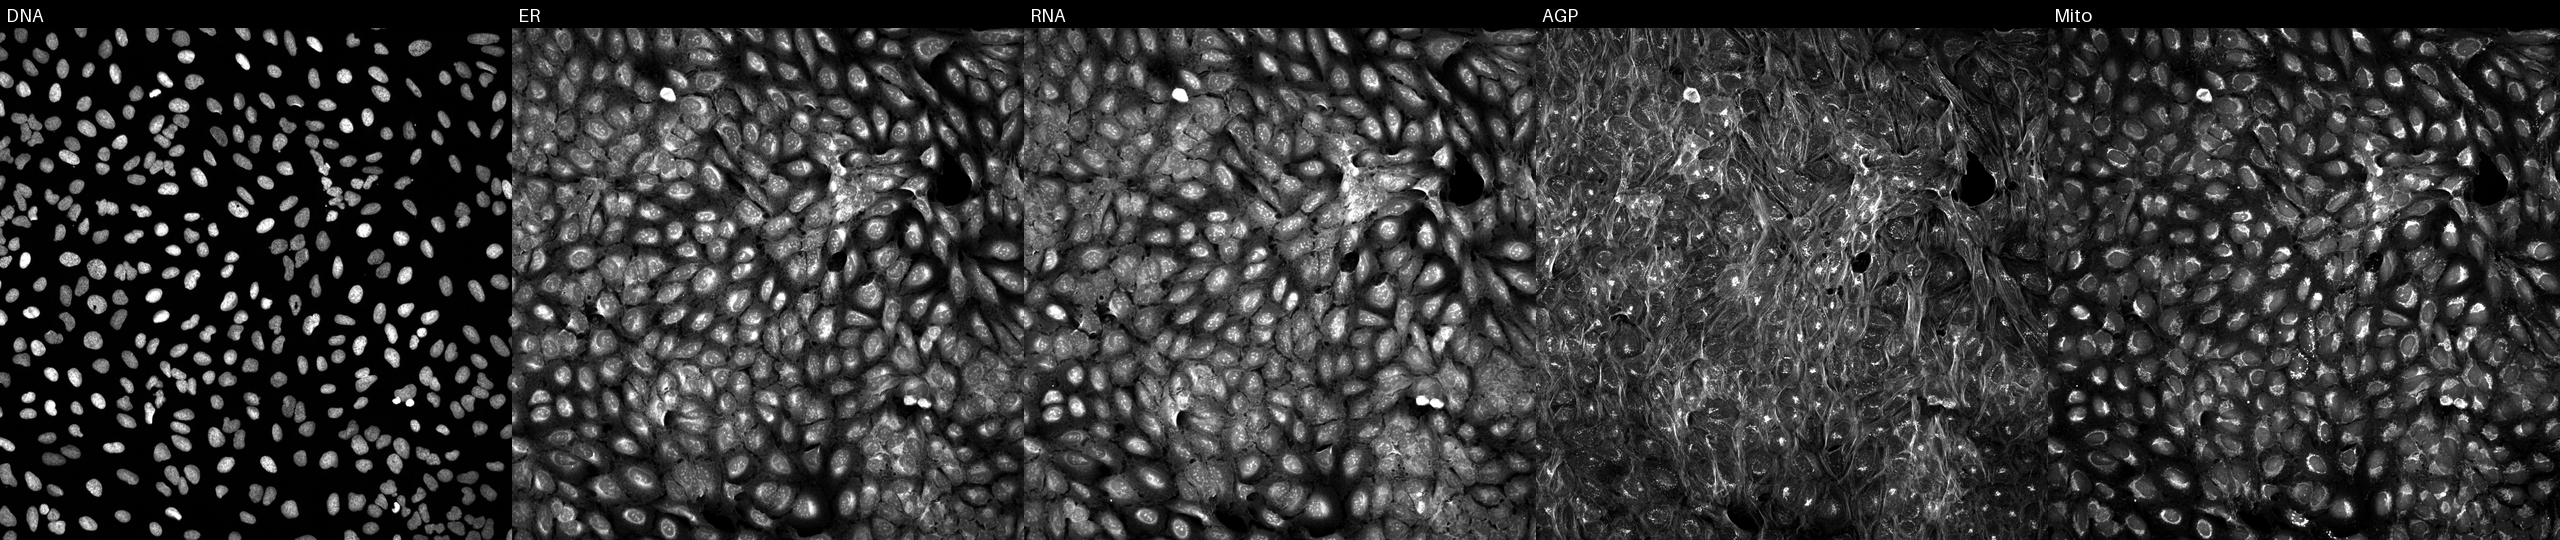
U2OS cells, Cell Painting assay, exposed to a small-molecule compound (InChIKey YYOOFJZTRCPVFD-UHFFFAOYSA-N). From left to right: DNA (nuclei); ER (endoplasmic reticulum); RNA (nucleoli and cytoplasmic RNA); AGP (actin cytoskeleton, Golgi, and plasma membrane); Mito (mitochondria). Each panel is percentile-stretched 16-bit fluorescence.